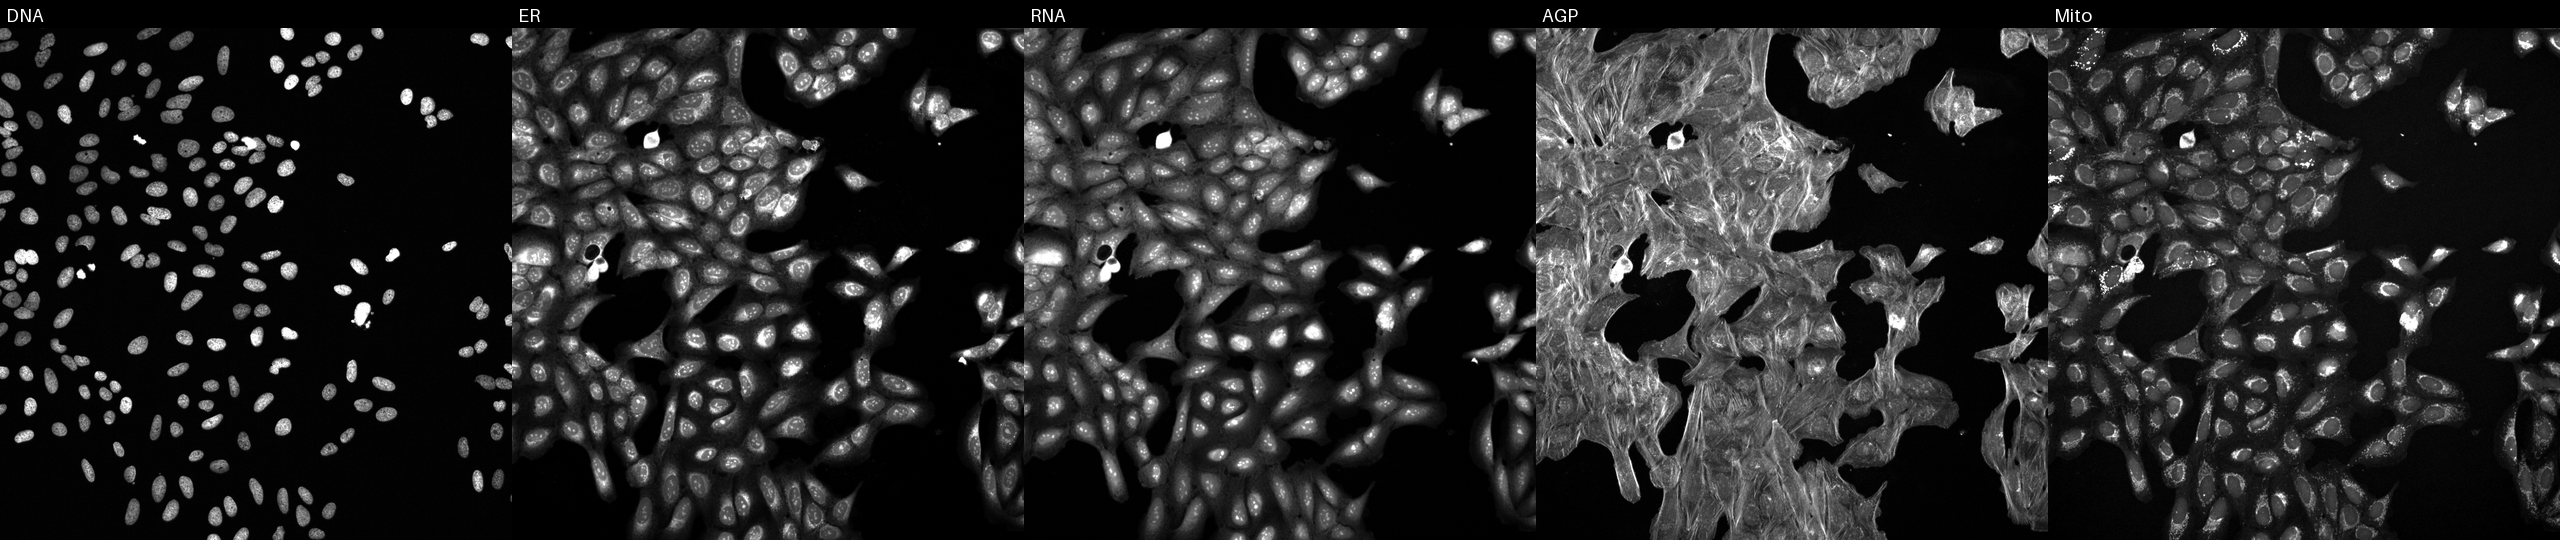
JUMP Cell Painting — TARGET2 plate. U2OS cells exposed to a small-molecule compound [SMILES: COC(=O)C1=C(C)N=C(C)C(C(=O)OC(C)(C)CN(C)CCC(c2ccccc2)c2ccccc2)C1c1cccc([N+](=O)[O-])c1] (JUMP id JCP2022_068634). Panels show, left to right, DNA (nuclei); ER (endoplasmic reticulum); RNA (nucleoli and cytoplasmic RNA); AGP (actin cytoskeleton, Golgi, and plasma membrane); Mito (mitochondria).